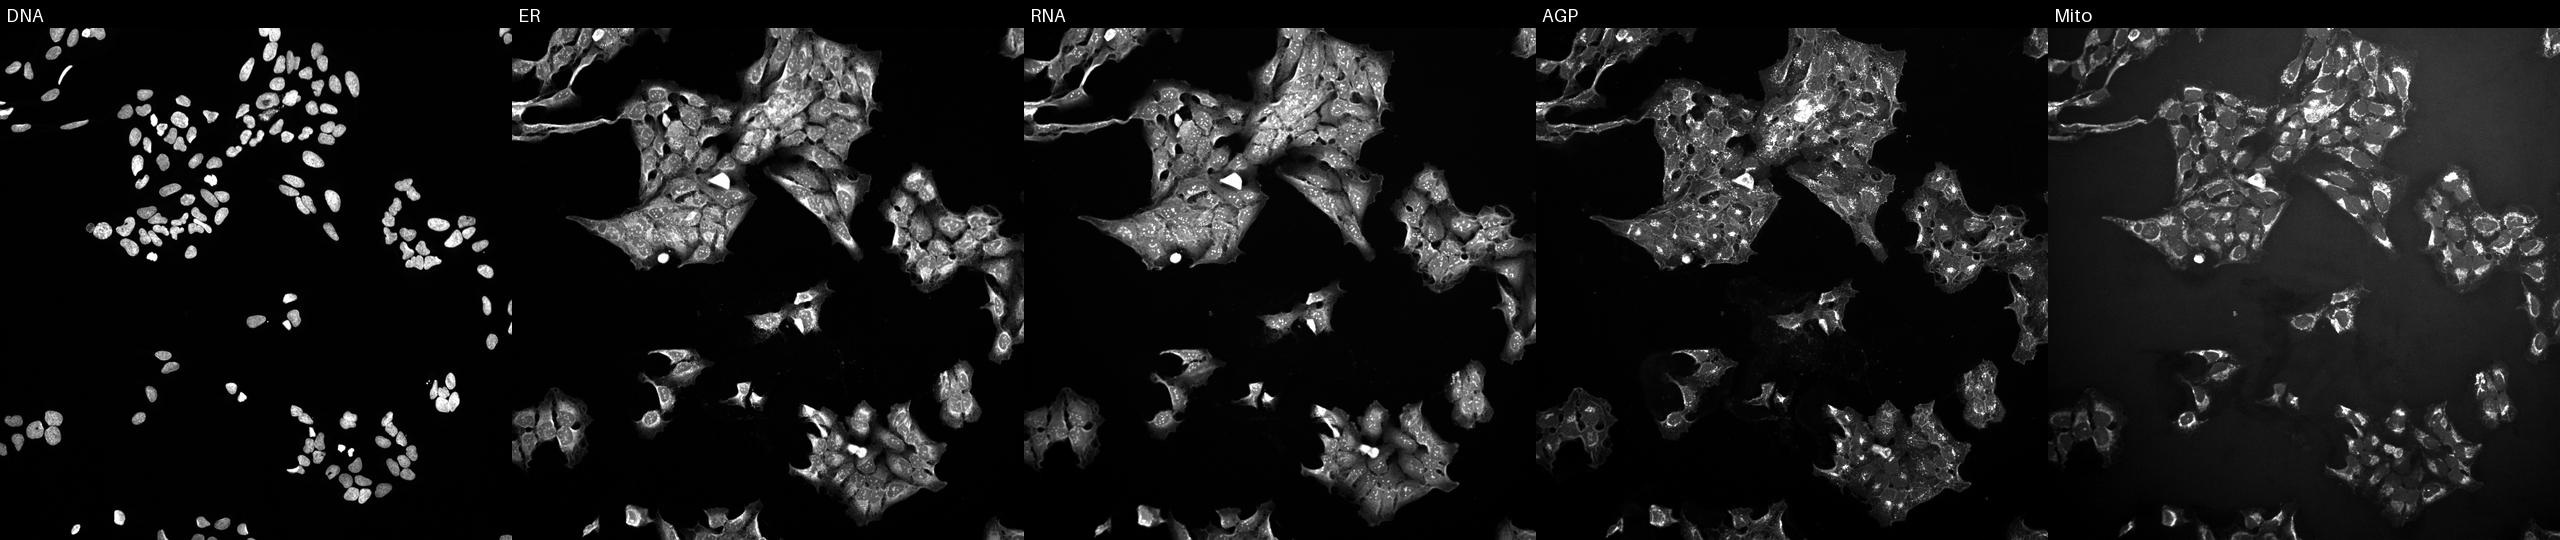
Channels (left→right): DNA (nuclei); ER (endoplasmic reticulum); RNA (nucleoli and cytoplasmic RNA); AGP (actin cytoskeleton, Golgi, and plasma membrane); Mito (mitochondria). U2OS osteosarcoma cells exposed to a small-molecule compound. Cell Painting assay, JUMP-CP dataset.